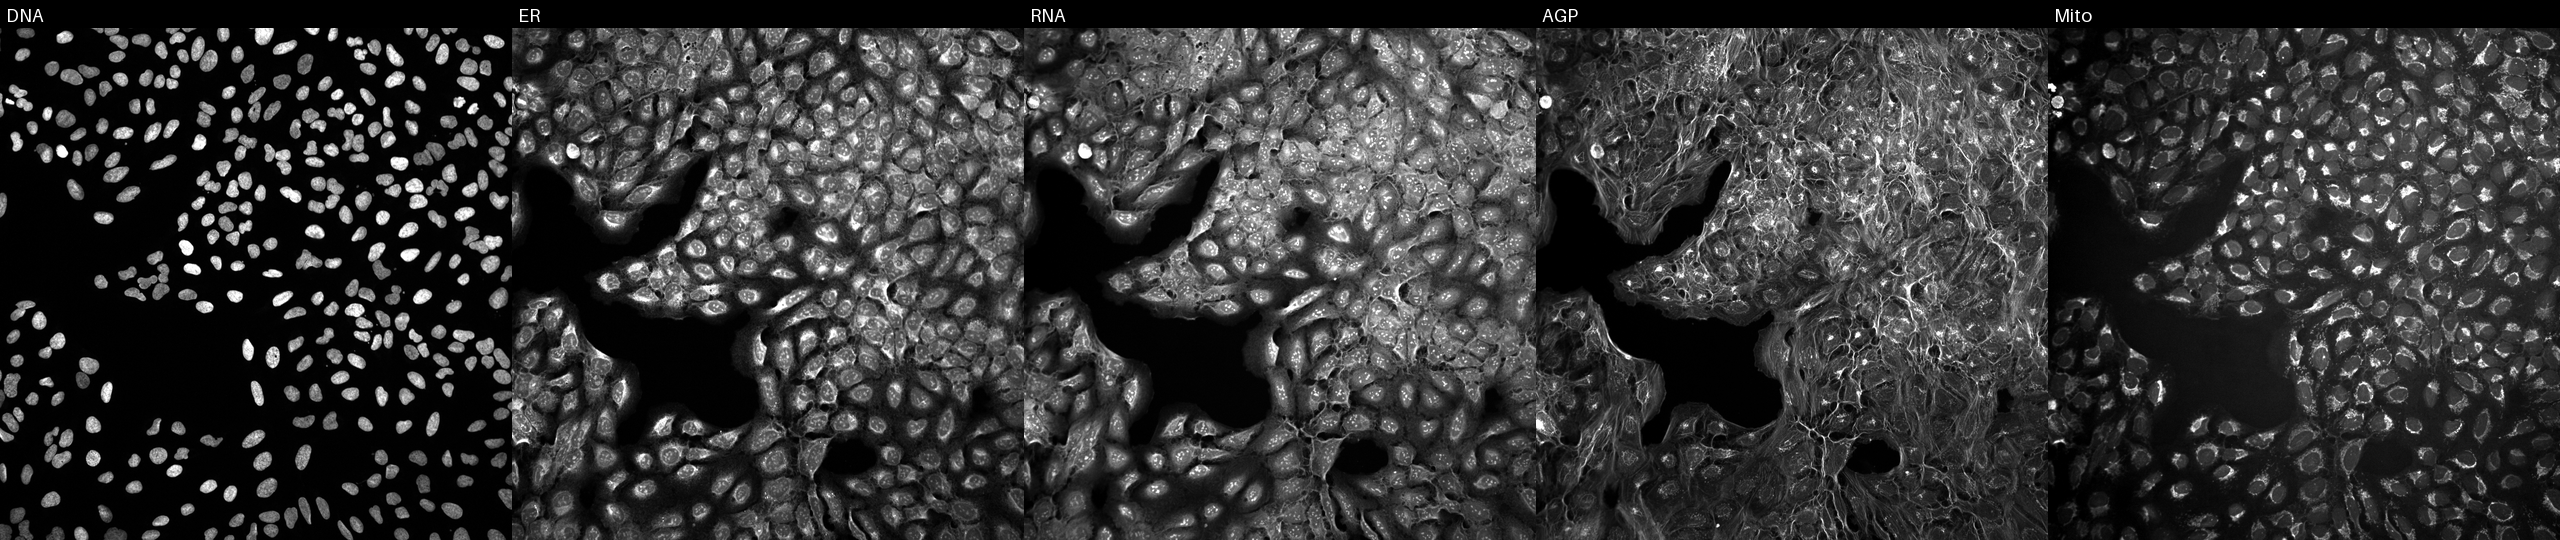
This image strip shows the five Cell Painting channels for a single field of U2OS cells untreated (empty-well control). From left to right: Hoechst 33342, concanavalin A, SYTO 14, phalloidin and WGA, MitoTracker. Source 10, plate Dest210531-152324, well O09.